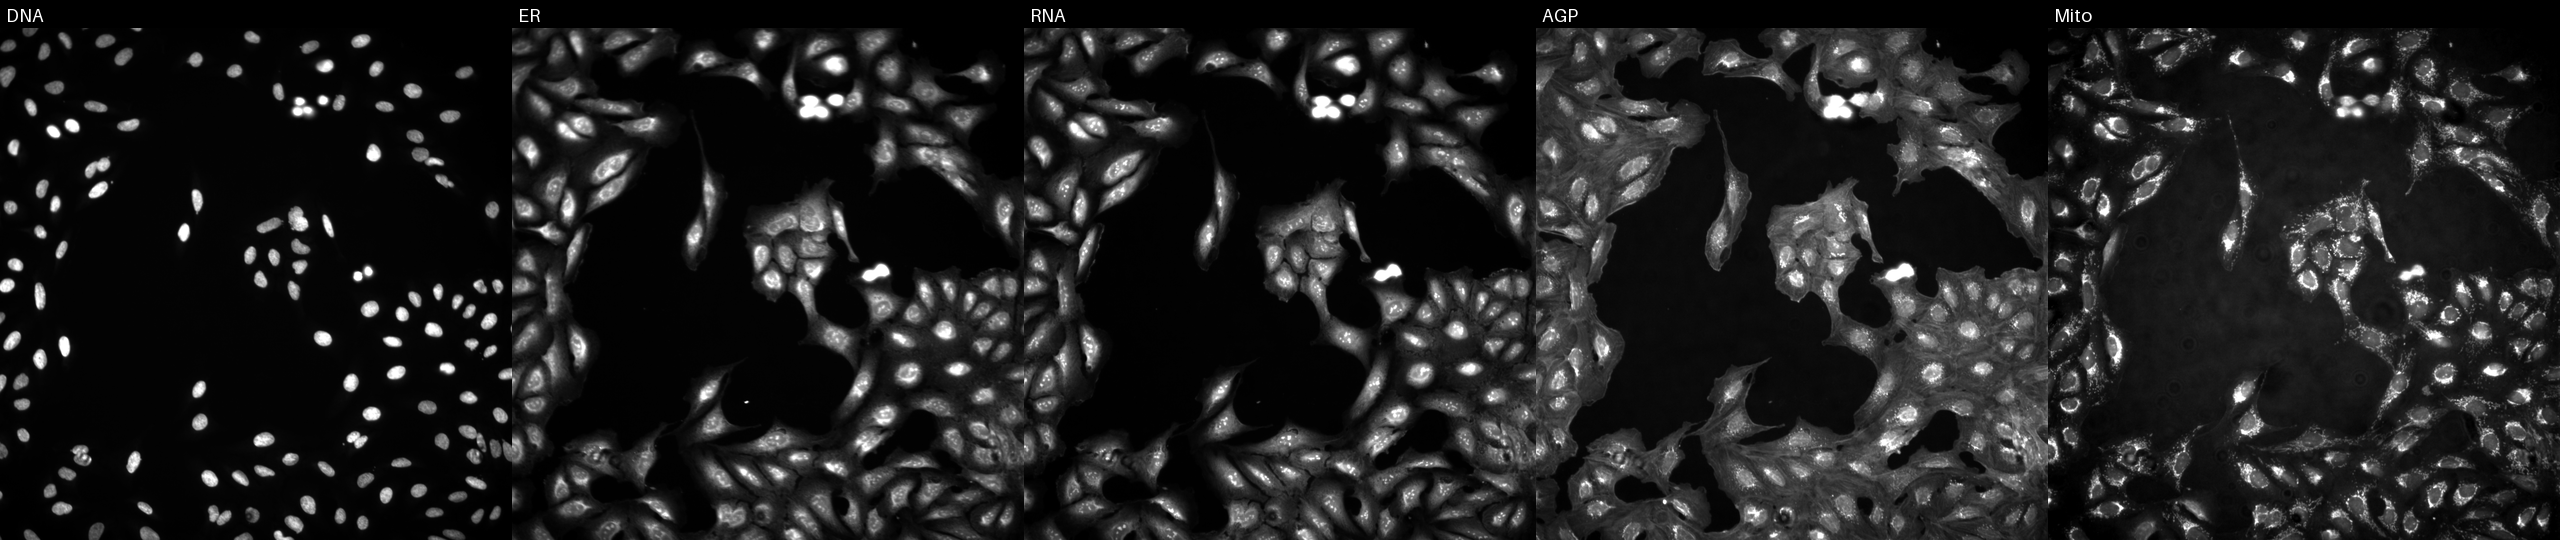
Five-channel Cell Painting image of U2OS cells untreated (empty-well control) (JUMP id JCP2022_999999). Panels show, left to right, DNA (nuclei); ER (endoplasmic reticulum); RNA (nucleoli and cytoplasmic RNA); AGP (actin cytoskeleton, Golgi, and plasma membrane); Mito (mitochondria). Source 4, plate BR00124793, well P01.